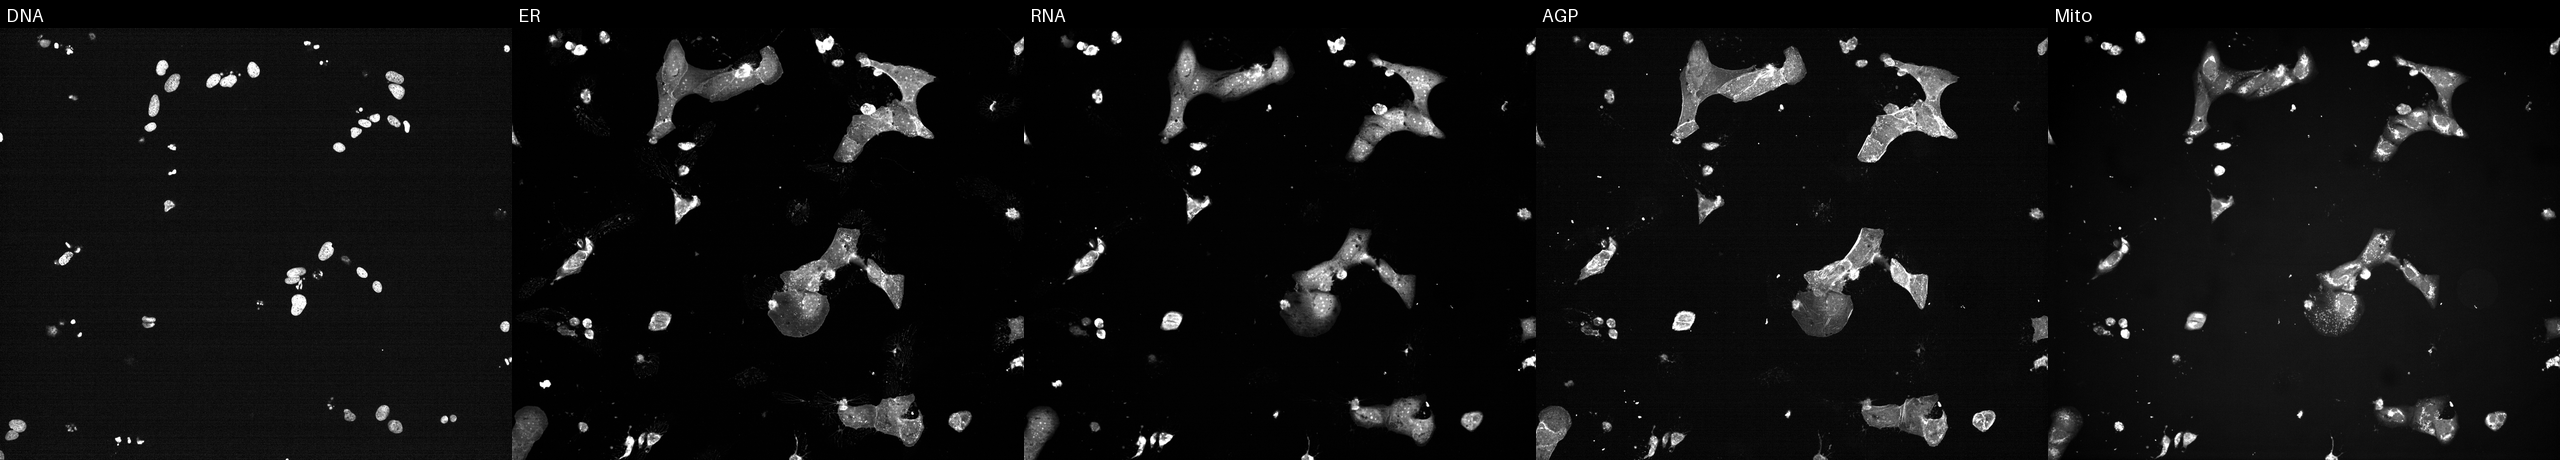
JUMP Cell Painting — TARGET2 plate. U2OS cells perturbed with a small-molecule compound (JUMP id JCP2022_030049). Channels (left→right): DNA, ER, RNA, AGP, and Mito.